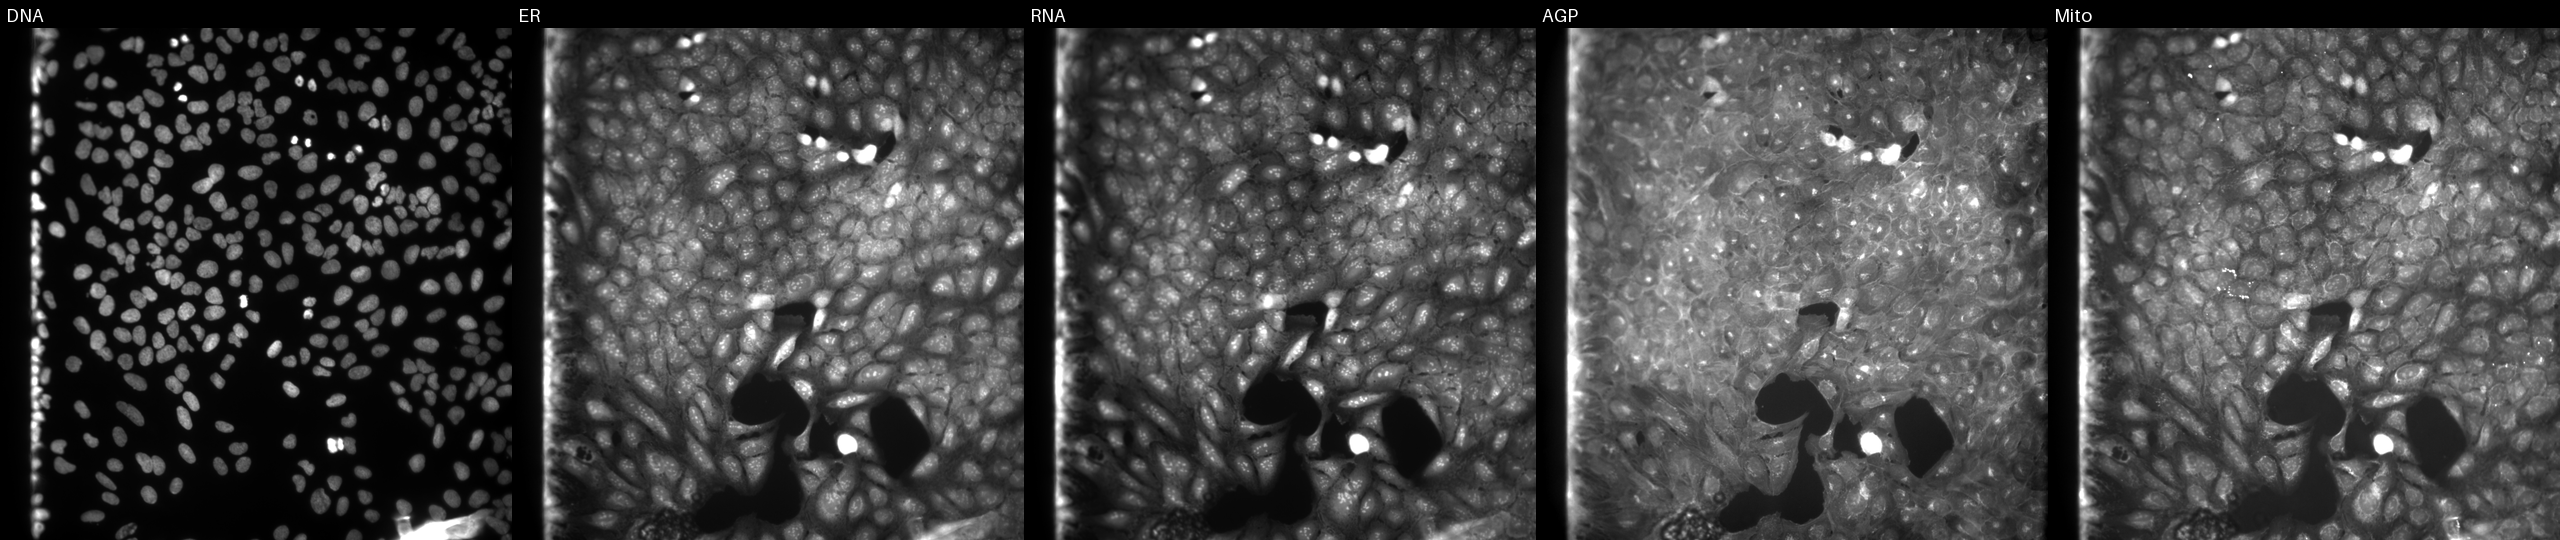
Five-channel Cell Painting image of U2OS cells treated with DMSO vehicle only (negative control). The five panels, left to right, show DNA (nuclei); ER (endoplasmic reticulum); RNA (nucleoli and cytoplasmic RNA); AGP (actin cytoskeleton, Golgi, and plasma membrane); Mito (mitochondria). Source 9, plate GR00003381, well B02.